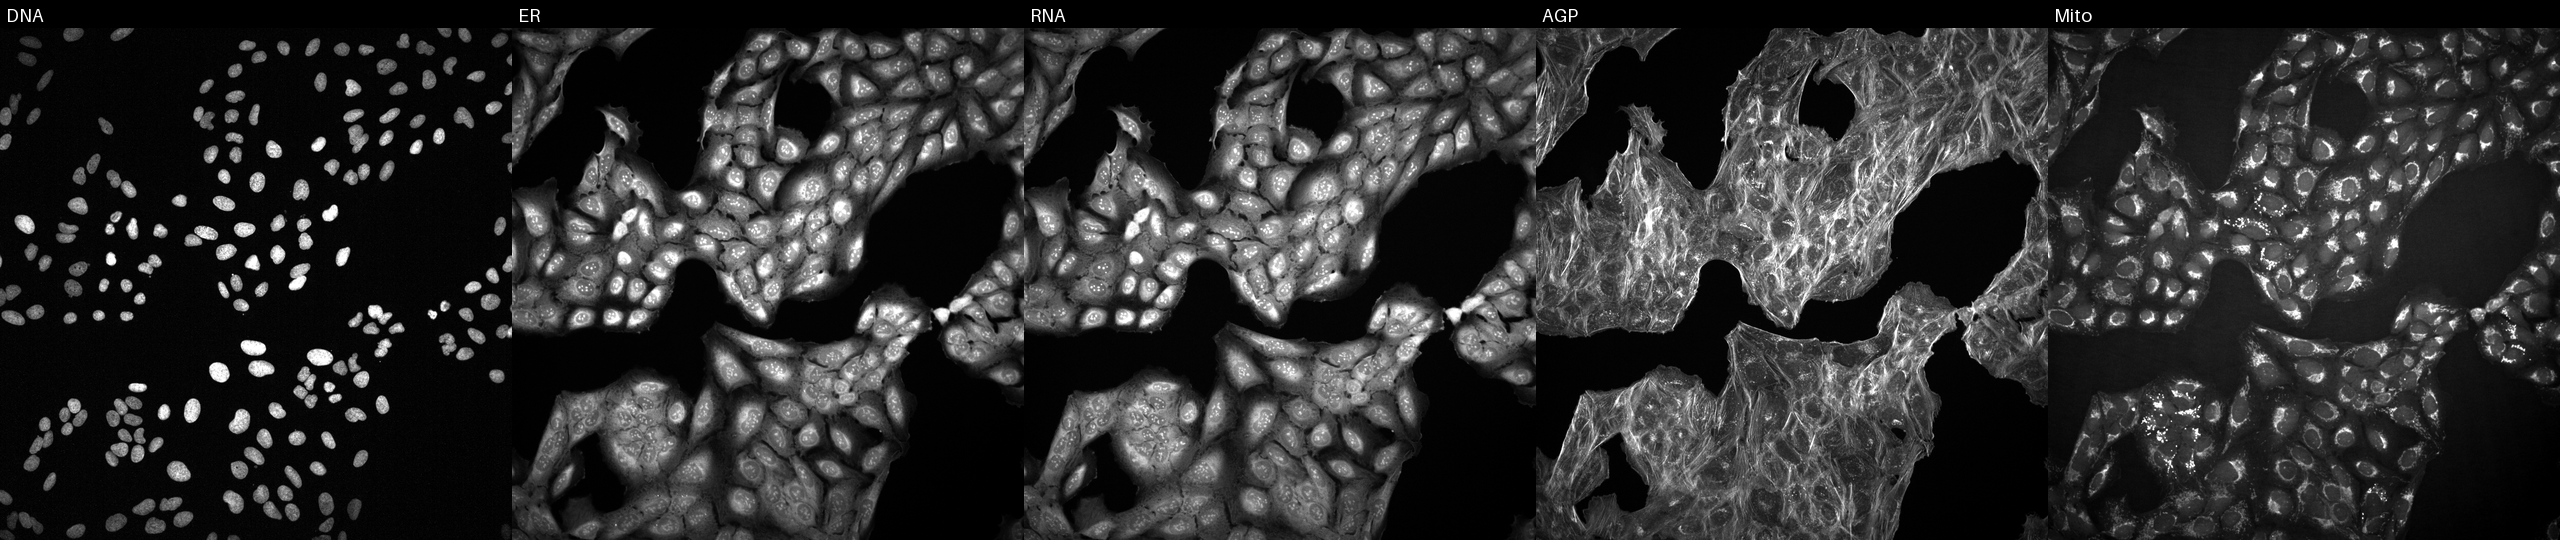
High-content fluorescence microscopy (Cell Painting). Cell line: U2OS. Perturbation: perturbed with a small-molecule compound (InChIKey VBARFWGILFILHY-UHFFFAOYSA-N) (JUMP id JCP2022_092804). Channels (left→right): DNA, ER, RNA, AGP, and Mito. Source 2, plate 1053601756, well E20.